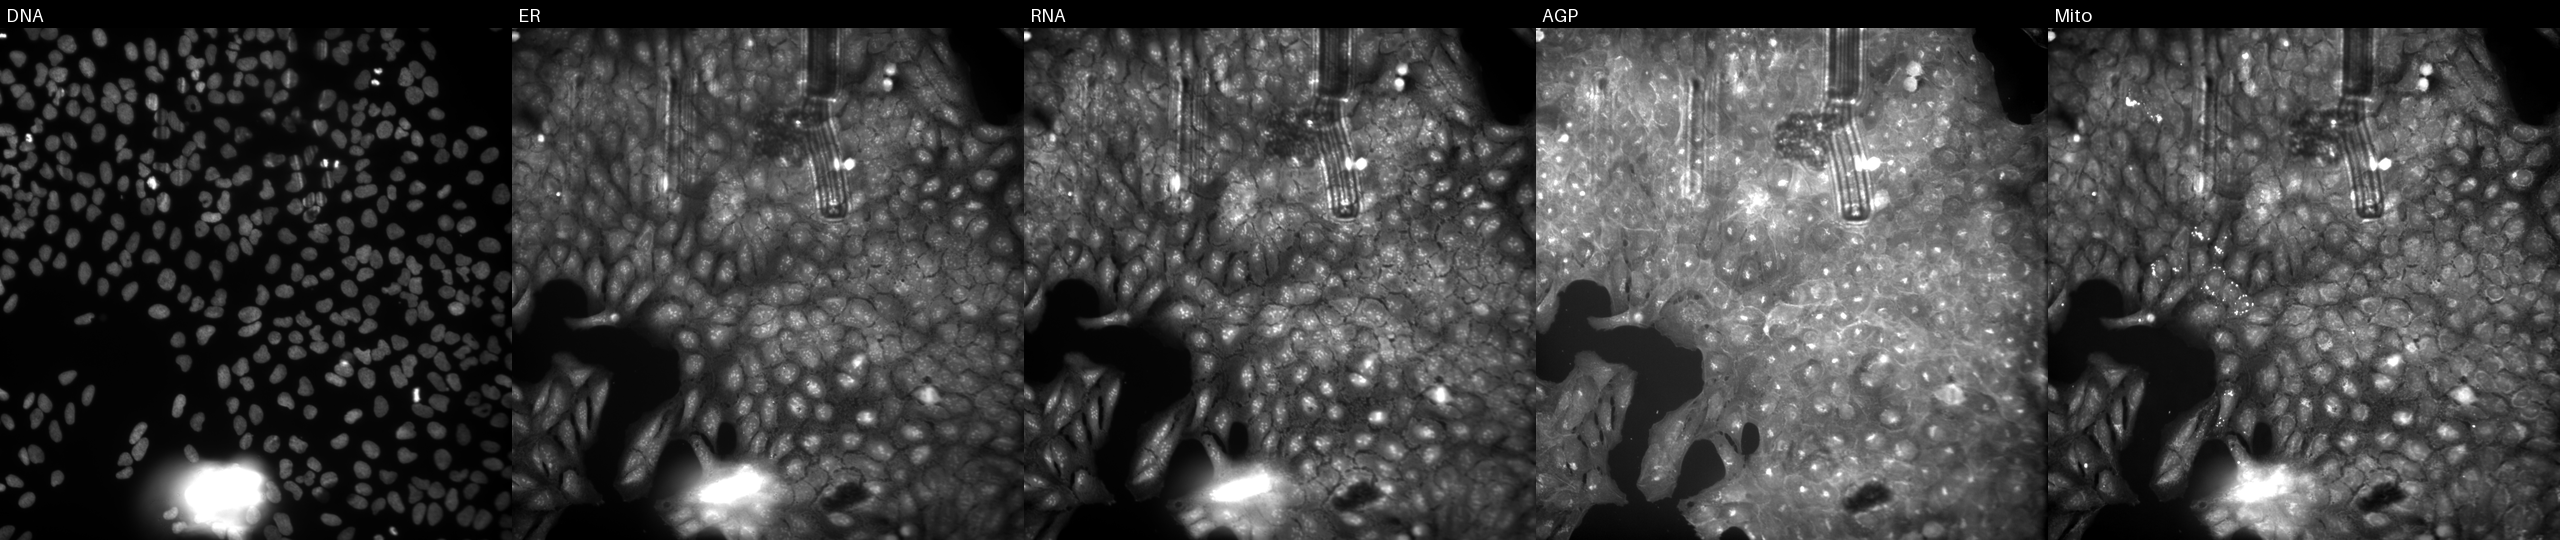
Five-channel Cell Painting image of U2OS cells treated with a small-molecule compound (InChIKey HGGDJDHWOMRVBP-UHFFFAOYSA-N). The five panels, left to right, show Hoechst 33342, concanavalin A, SYTO 14, phalloidin and WGA, MitoTracker. Source 9, plate GR00003381, well T42.